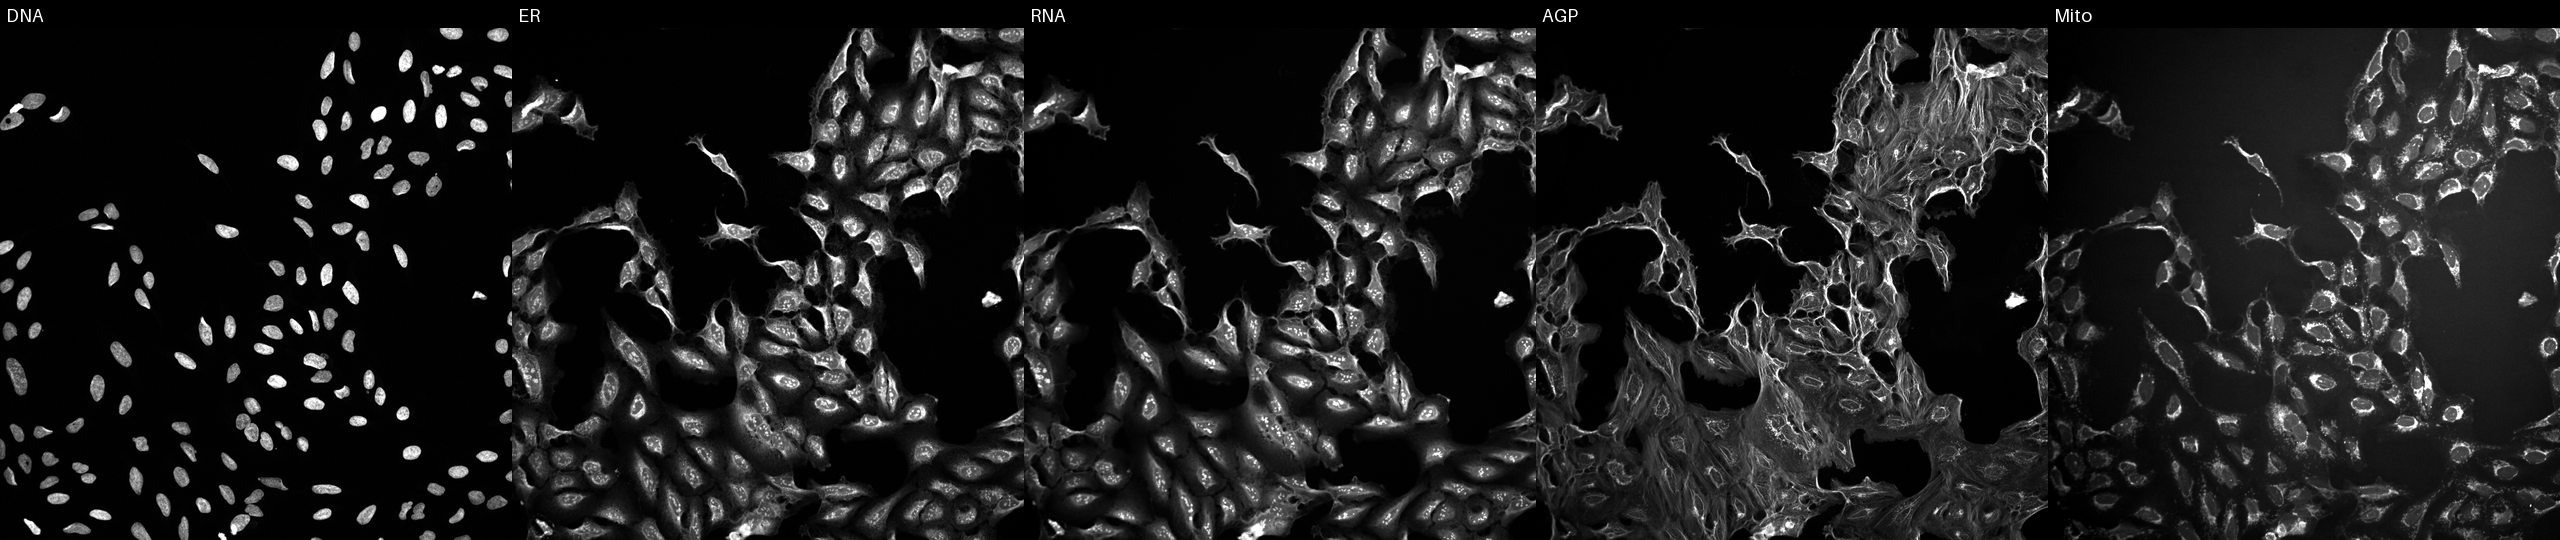
U2OS cells, Cell Painting assay, treated with a small-molecule compound (InChIKey NHXLMOGPVYXJNR-UHFFFAOYSA-N). Panels show, left to right, DNA, ER, RNA, AGP, and Mito. Each panel is percentile-stretched 16-bit fluorescence. Source 10, plate Dest210726-160150, well O24.